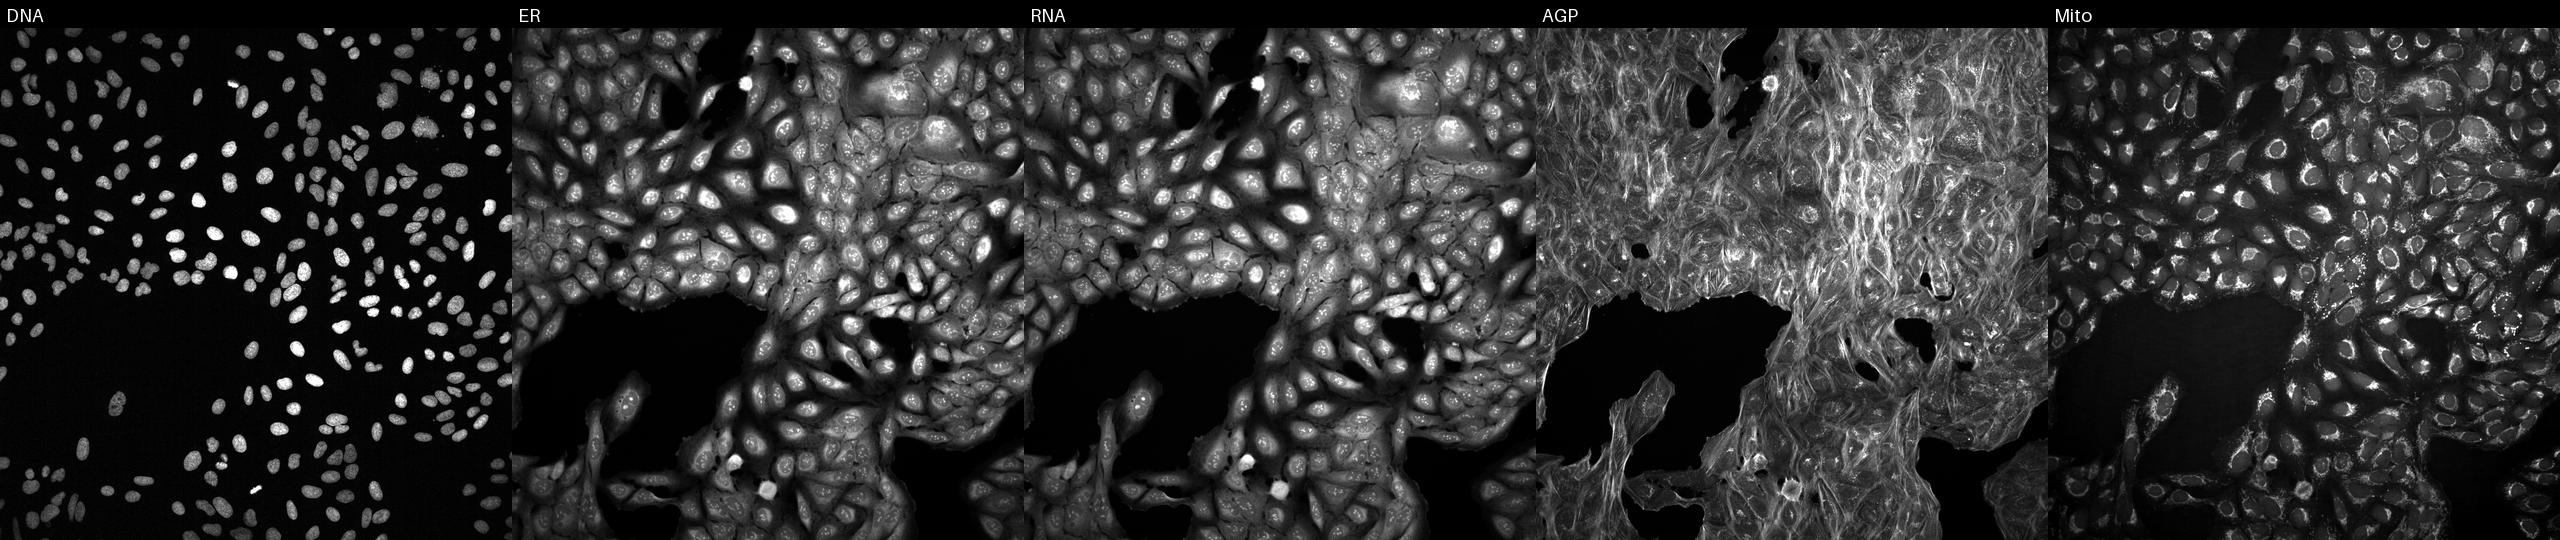
This image strip shows the five Cell Painting channels for a single field of U2OS cells treated with DMSO vehicle only (negative control). Channels (left→right): DNA, ER, RNA, AGP, and Mito.